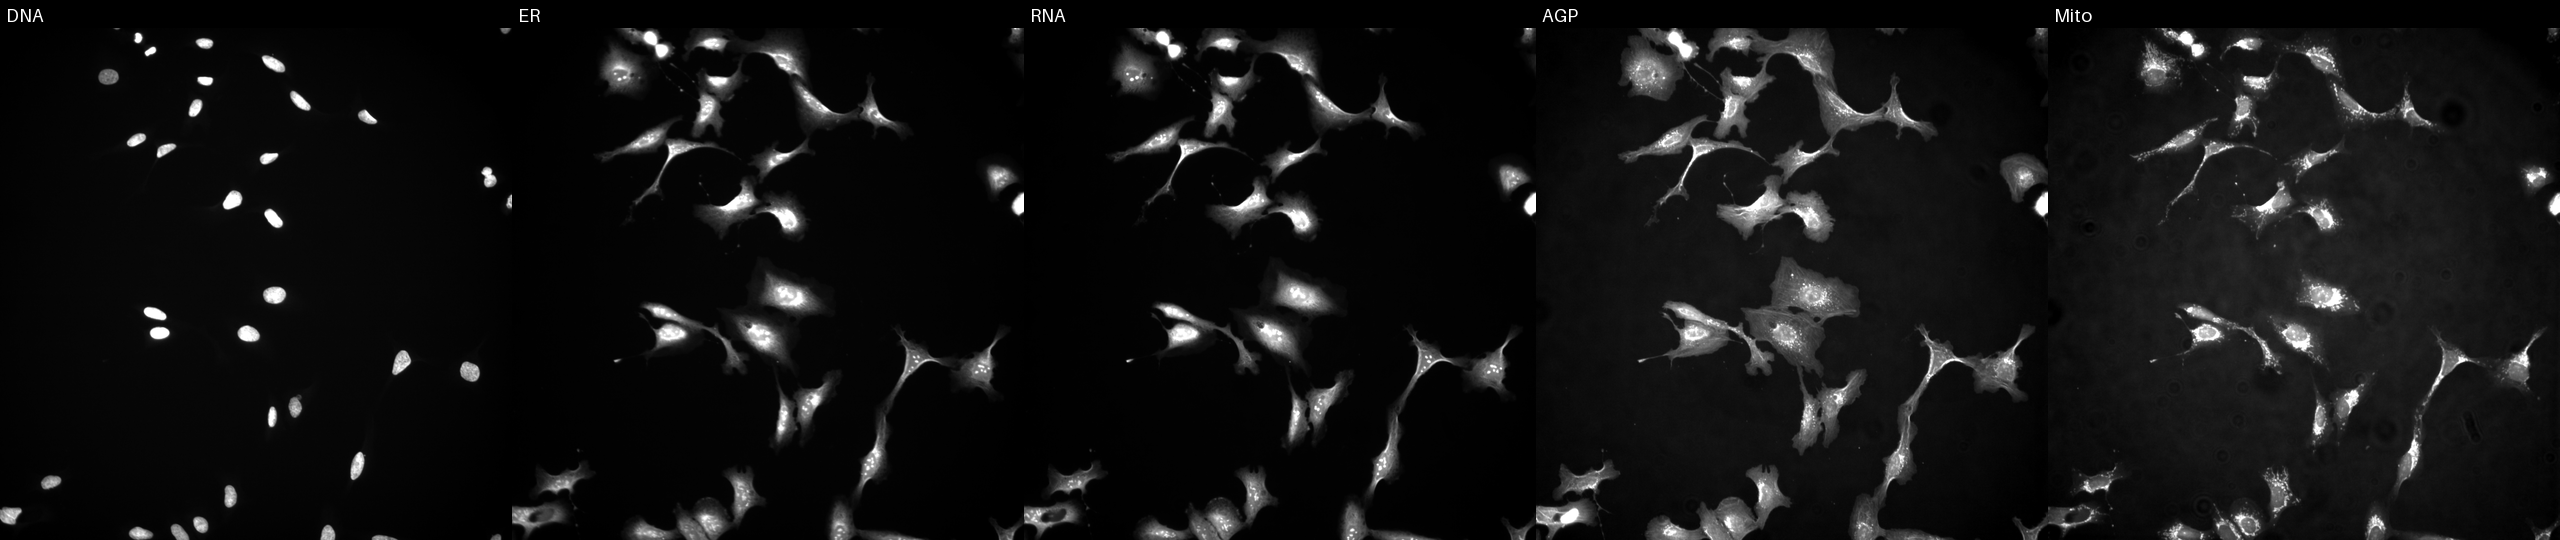
Five-channel Cell Painting image of U2OS cells transduced with an ORF construct for SEC63 (JUMP id JCP2022_907271). Channels (left→right): DNA, ER, RNA, AGP, and Mito.